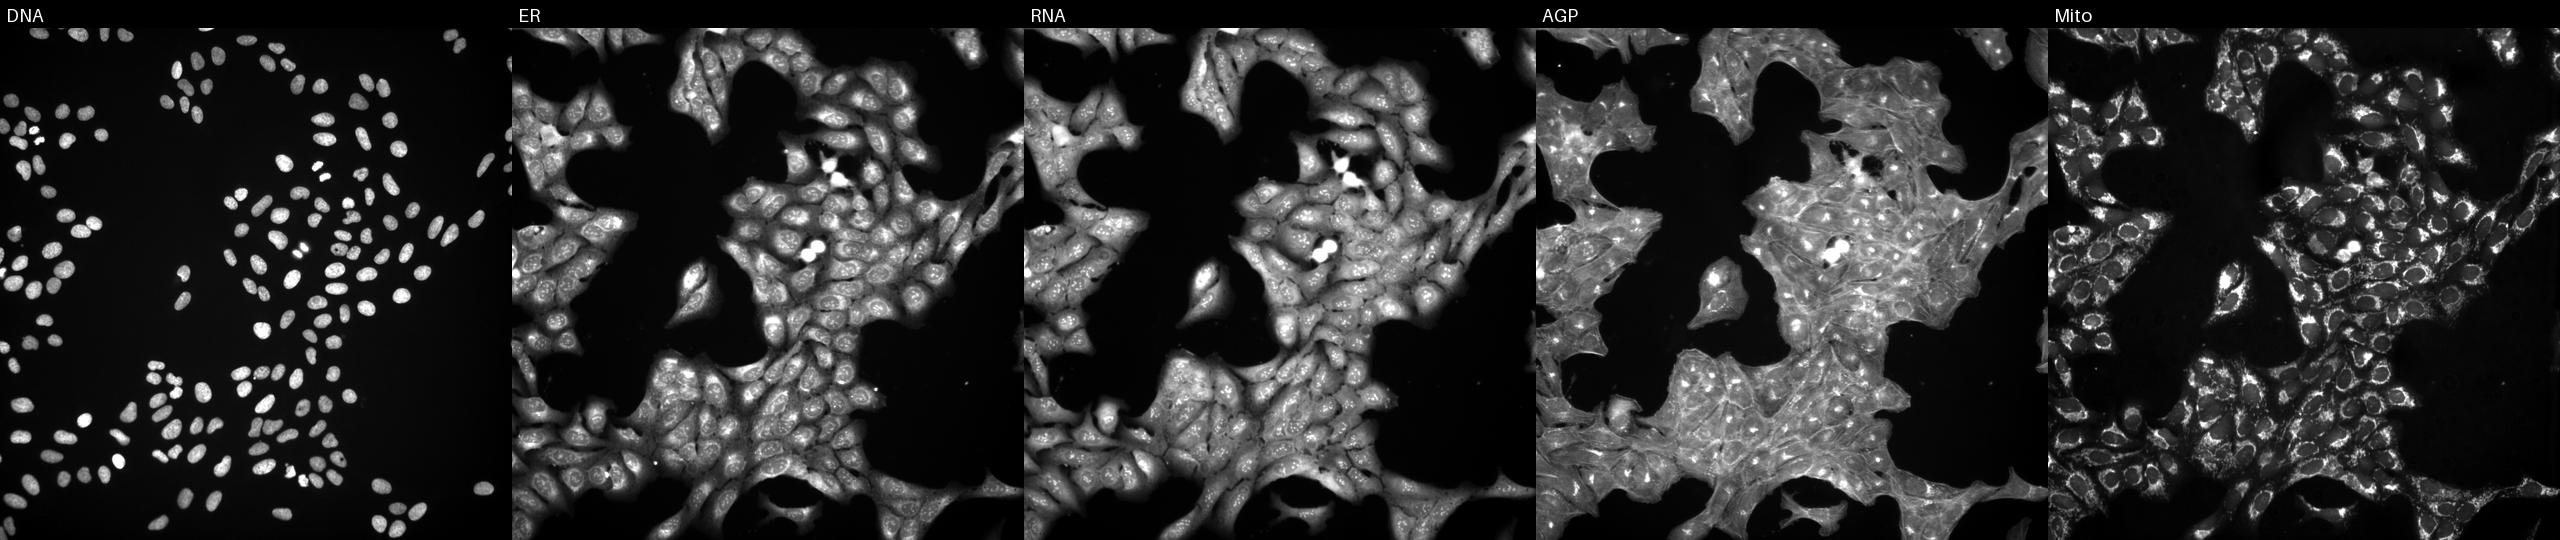
This image strip shows the five Cell Painting channels for a single field of U2OS cells exposed to a small-molecule compound (InChIKey HULPONUAINYLQQ-UHFFFAOYSA-N) (JUMP id JCP2022_032680). Panels show, left to right, Hoechst 33342, concanavalin A, SYTO 14, phalloidin and WGA, MitoTracker.